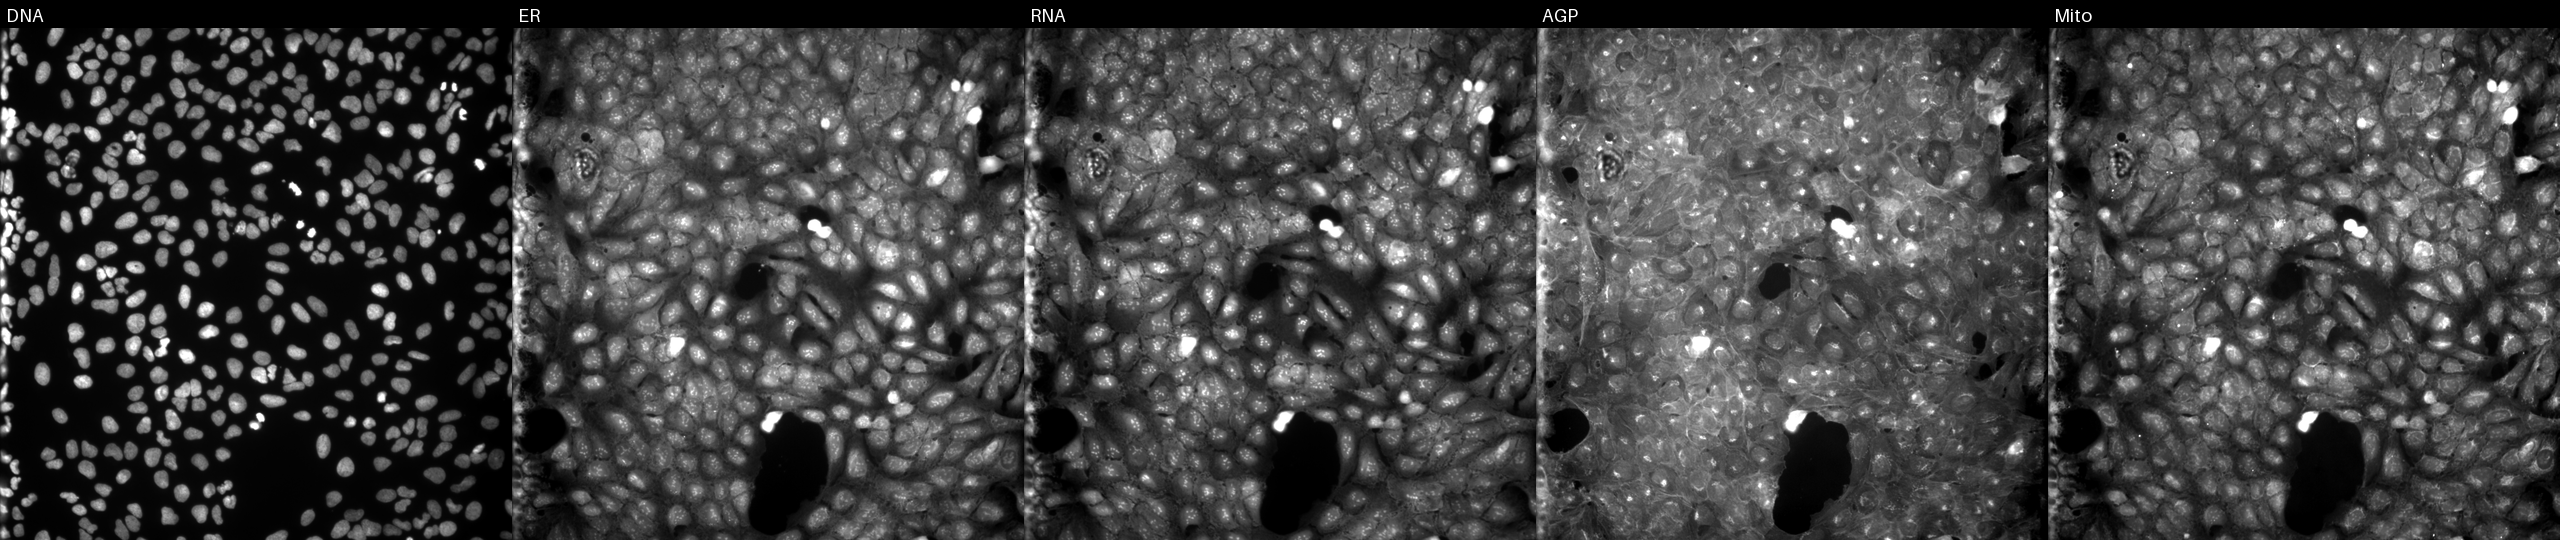
Five-channel Cell Painting image of U2OS cells exposed to a small-molecule compound (InChIKey AFTYRGSRPBTOIY-UHFFFAOYSA-N) [SMILES: O=C(NC(C(=O)c1ccccc1)n1cnccc1=O)c1ccccc1]. Channels (left→right): DNA, ER, RNA, AGP, and Mito.